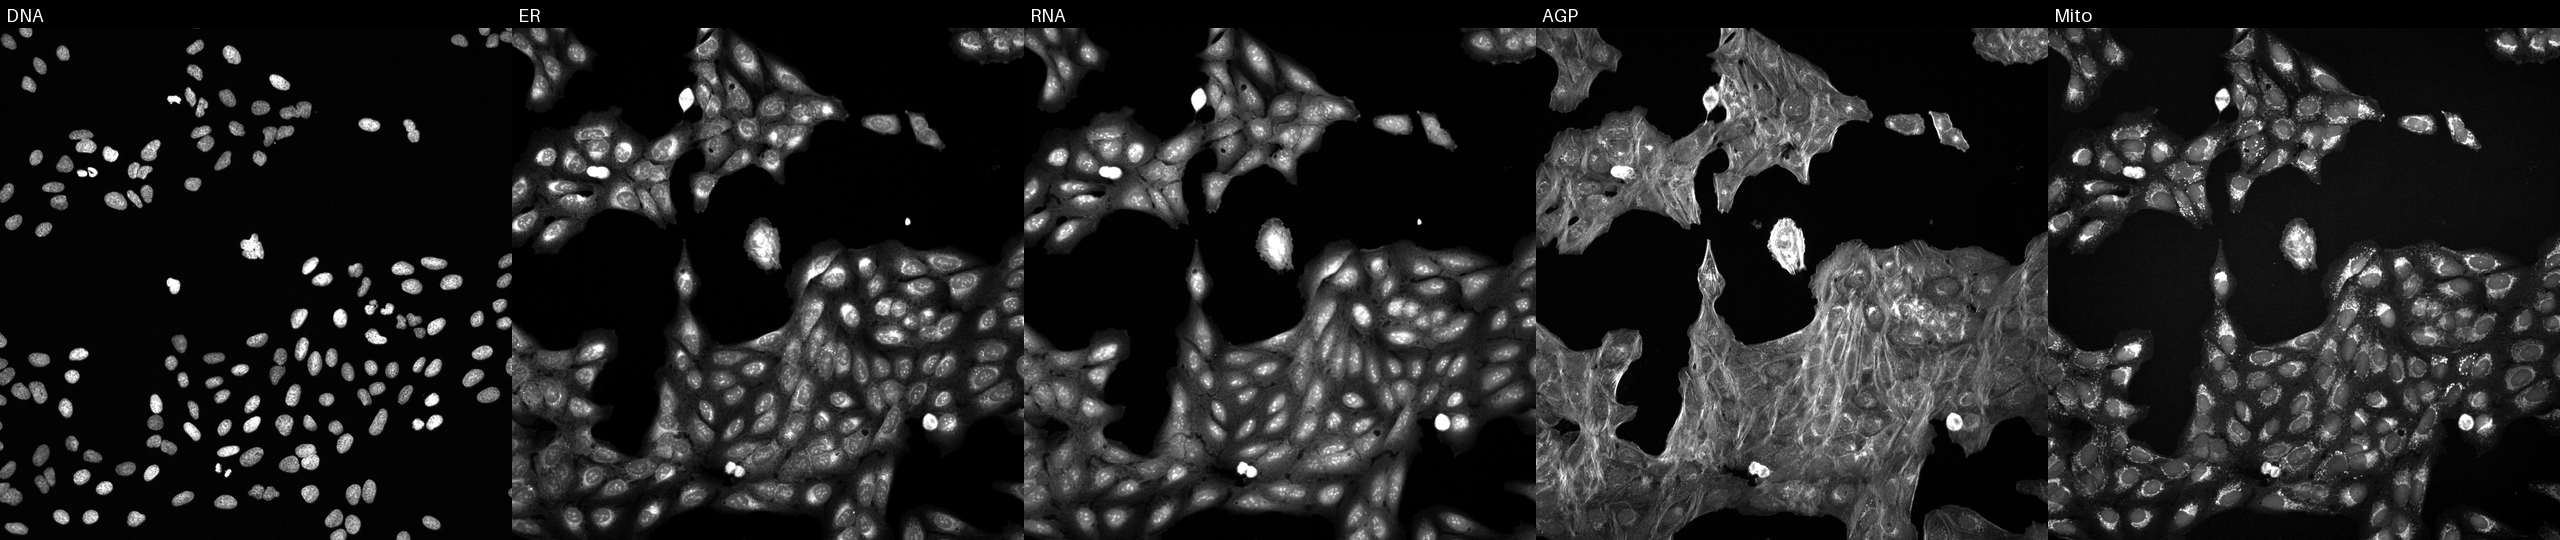
From left to right: DNA (nuclei); ER (endoplasmic reticulum); RNA (nucleoli and cytoplasmic RNA); AGP (actin cytoskeleton, Golgi, and plasma membrane); Mito (mitochondria). U2OS osteosarcoma cells treated with a small-molecule compound (InChIKey IKENVDNFQMCRTR-UHFFFAOYSA-N) (JUMP id JCP2022_035570). Cell Painting assay, JUMP-CP dataset.